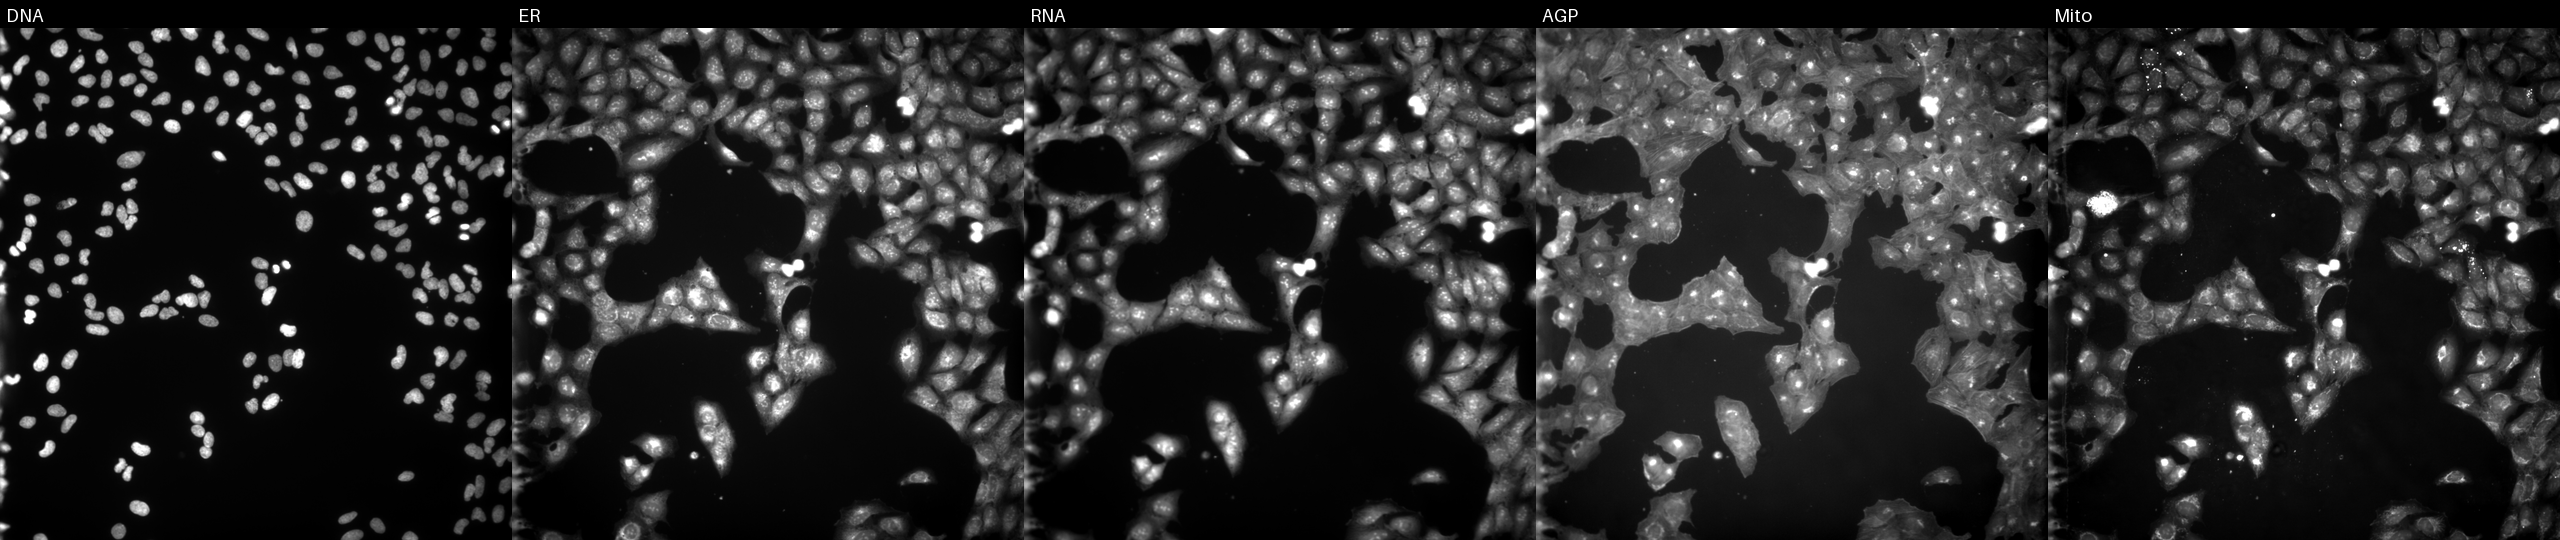
U2OS cells, Cell Painting assay, exposed to the positive-control compound NVS-PAK1-1 (JUMP id JCP2022_064022). Channels (left→right): DNA (nuclei); ER (endoplasmic reticulum); RNA (nucleoli and cytoplasmic RNA); AGP (actin cytoskeleton, Golgi, and plasma membrane); Mito (mitochondria). Each panel is percentile-stretched 16-bit fluorescence.